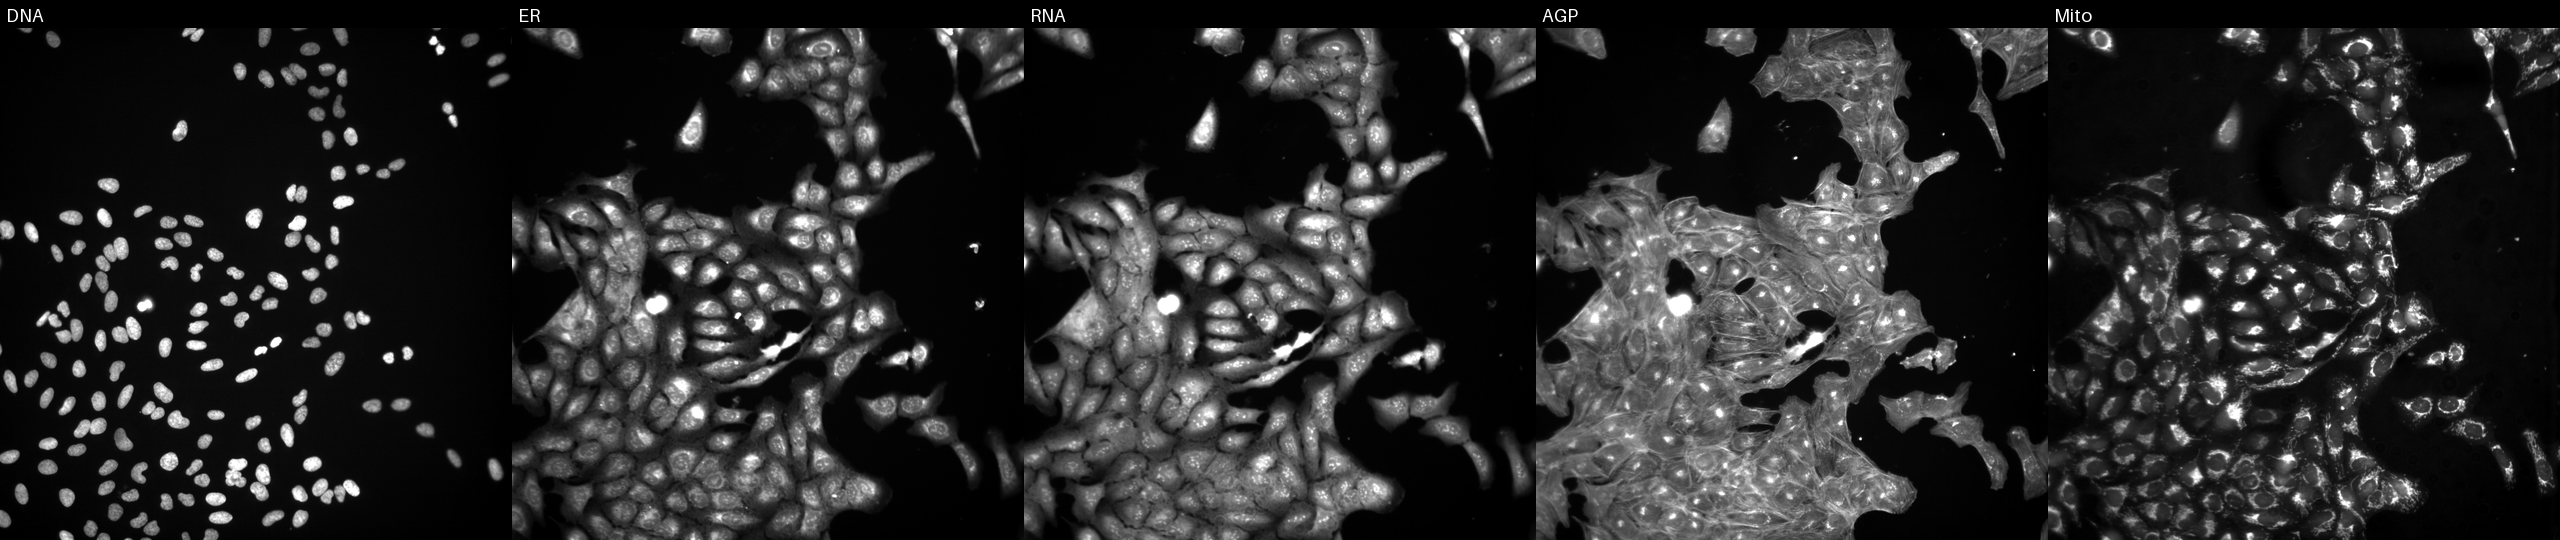
Five-channel Cell Painting image of U2OS cells treated with a small-molecule compound (InChIKey RRGUKTPIGVIEKM-UHFFFAOYSA-N) [SMILES: O=C1CCc2cc(OCCCCc3nnnn3C3CCCCC3)ccc2N1]. The five panels, left to right, show DNA, ER, RNA, AGP, and Mito.